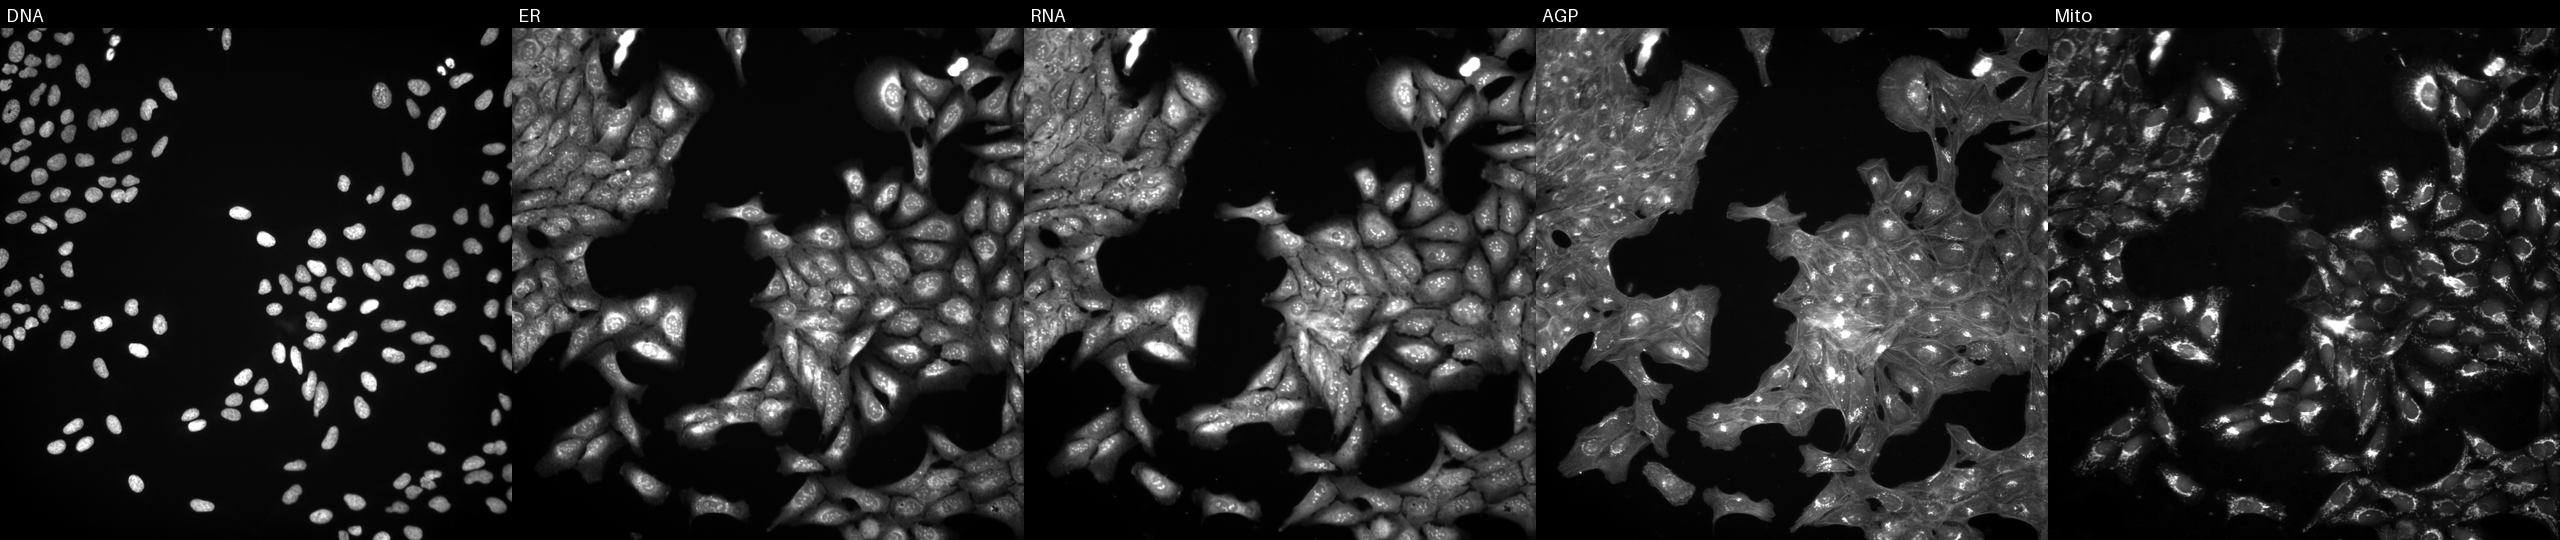
JUMP Cell Painting — TARGET2 plate. U2OS cells treated with DMSO vehicle only (negative control) (JUMP id JCP2022_033924). Channels (left→right): DNA, ER, RNA, AGP, and Mito.